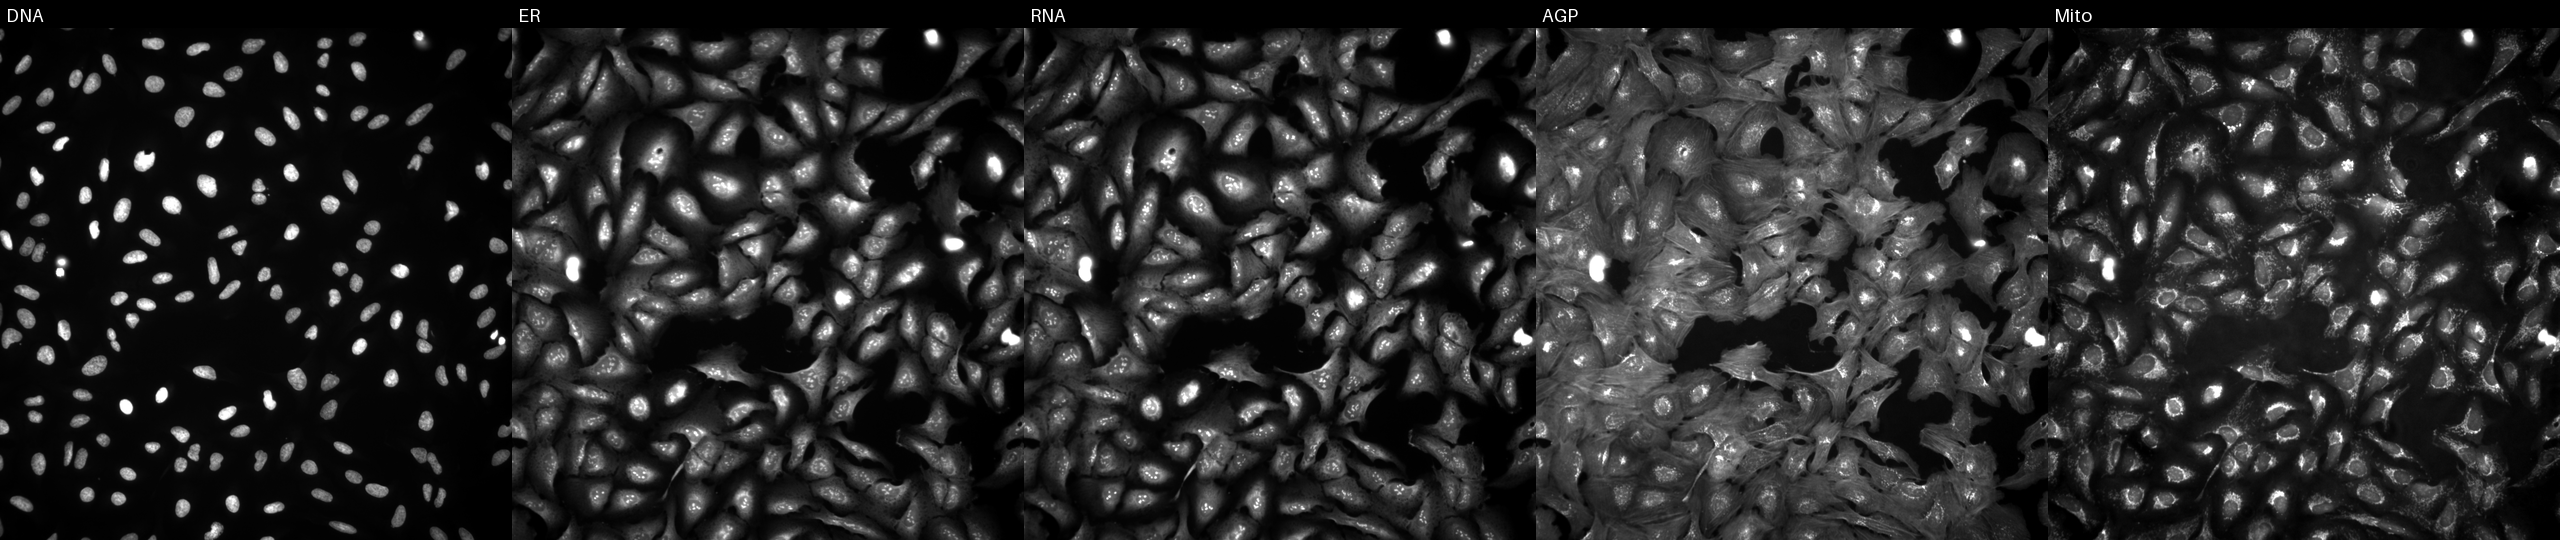
JUMP Cell Painting — ORF plate. U2OS cells transduced with an ORF construct for MINDY3 (JUMP id JCP2022_903902). From left to right: Hoechst 33342, concanavalin A, SYTO 14, phalloidin and WGA, MitoTracker.